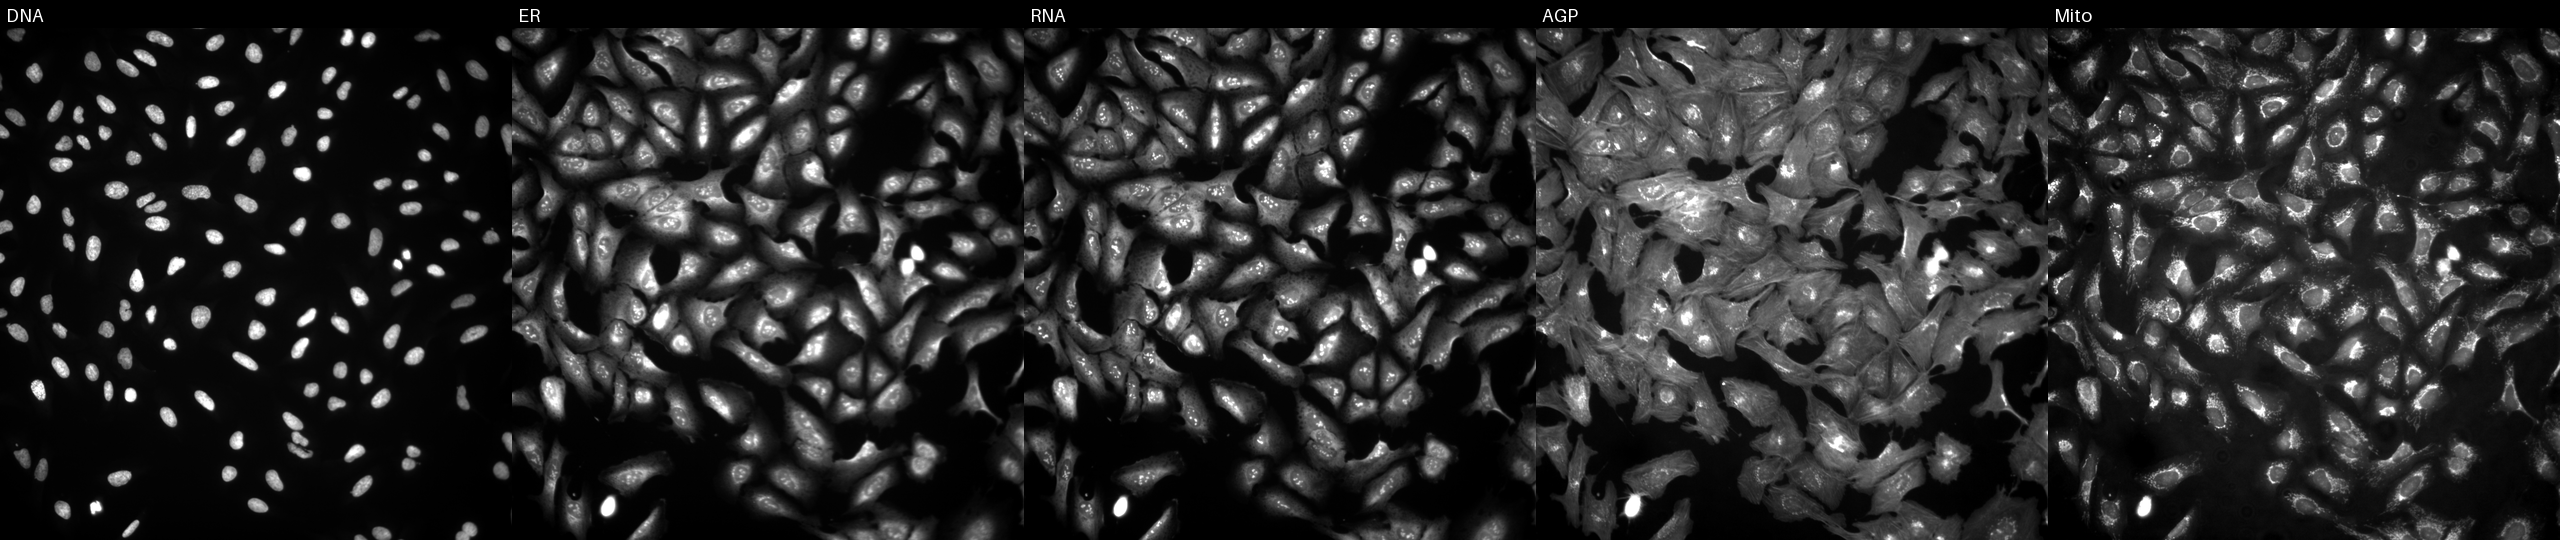
This image strip shows the five Cell Painting channels for a single field of U2OS cells overexpressing FAM204A via ORF transduction (JUMP id JCP2022_903665). Channels (left→right): DNA (nuclei); ER (endoplasmic reticulum); RNA (nucleoli and cytoplasmic RNA); AGP (actin cytoskeleton, Golgi, and plasma membrane); Mito (mitochondria).